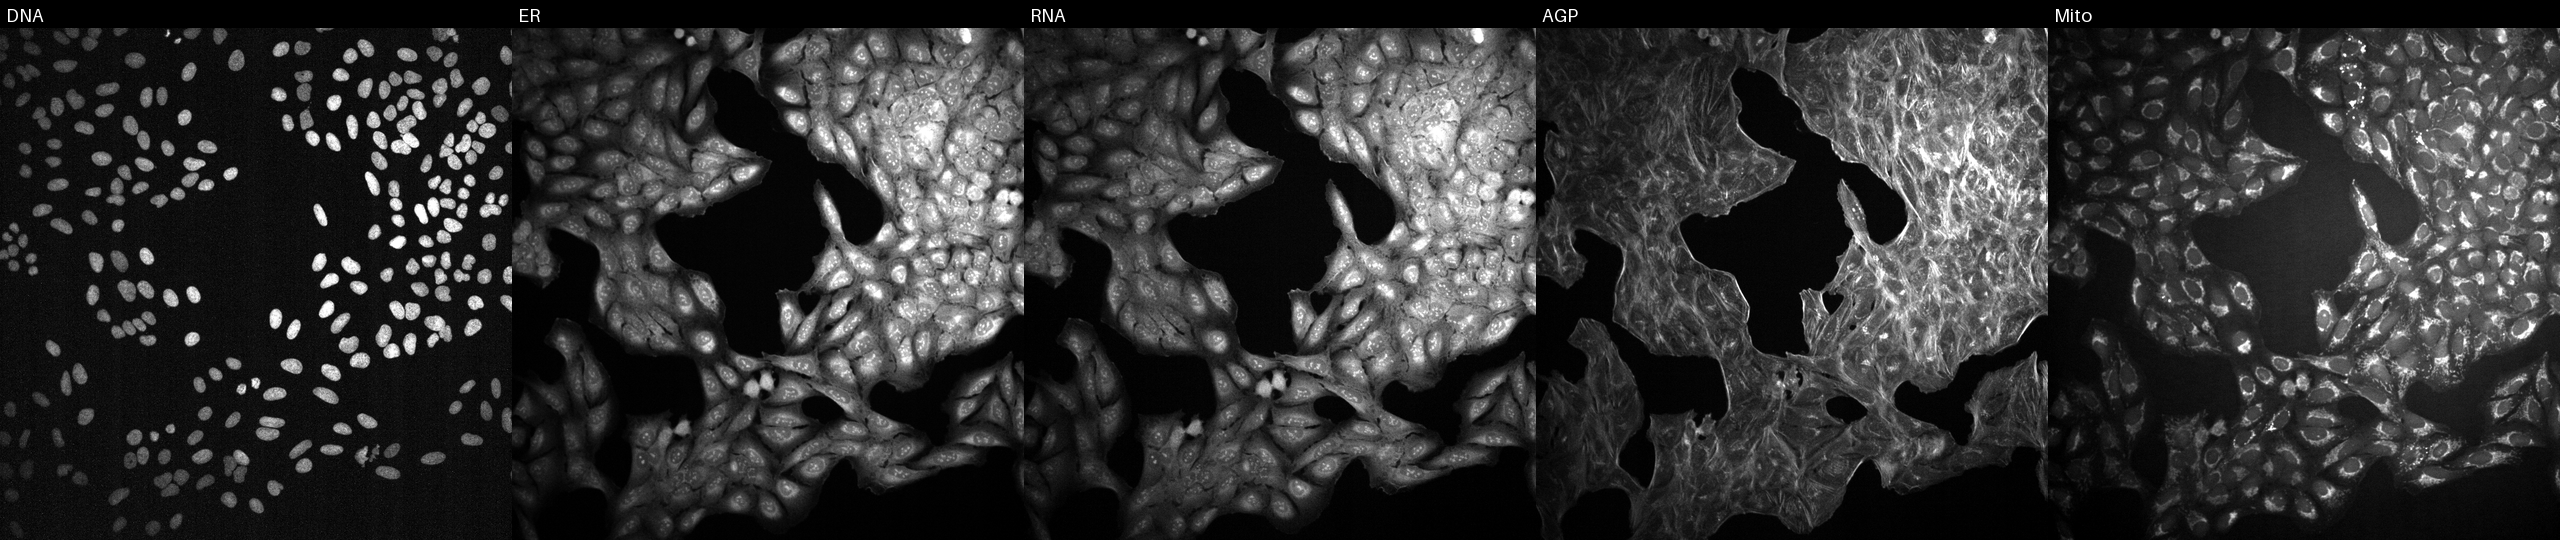
High-content fluorescence microscopy (Cell Painting). Cell line: U2OS. Perturbation: exposed to a small-molecule compound (InChIKey FPVKHBSQESCIEP-UHFFFAOYSA-N). The five panels, left to right, show DNA, ER, RNA, AGP, and Mito. Source 2, plate 1053599503, well O04.